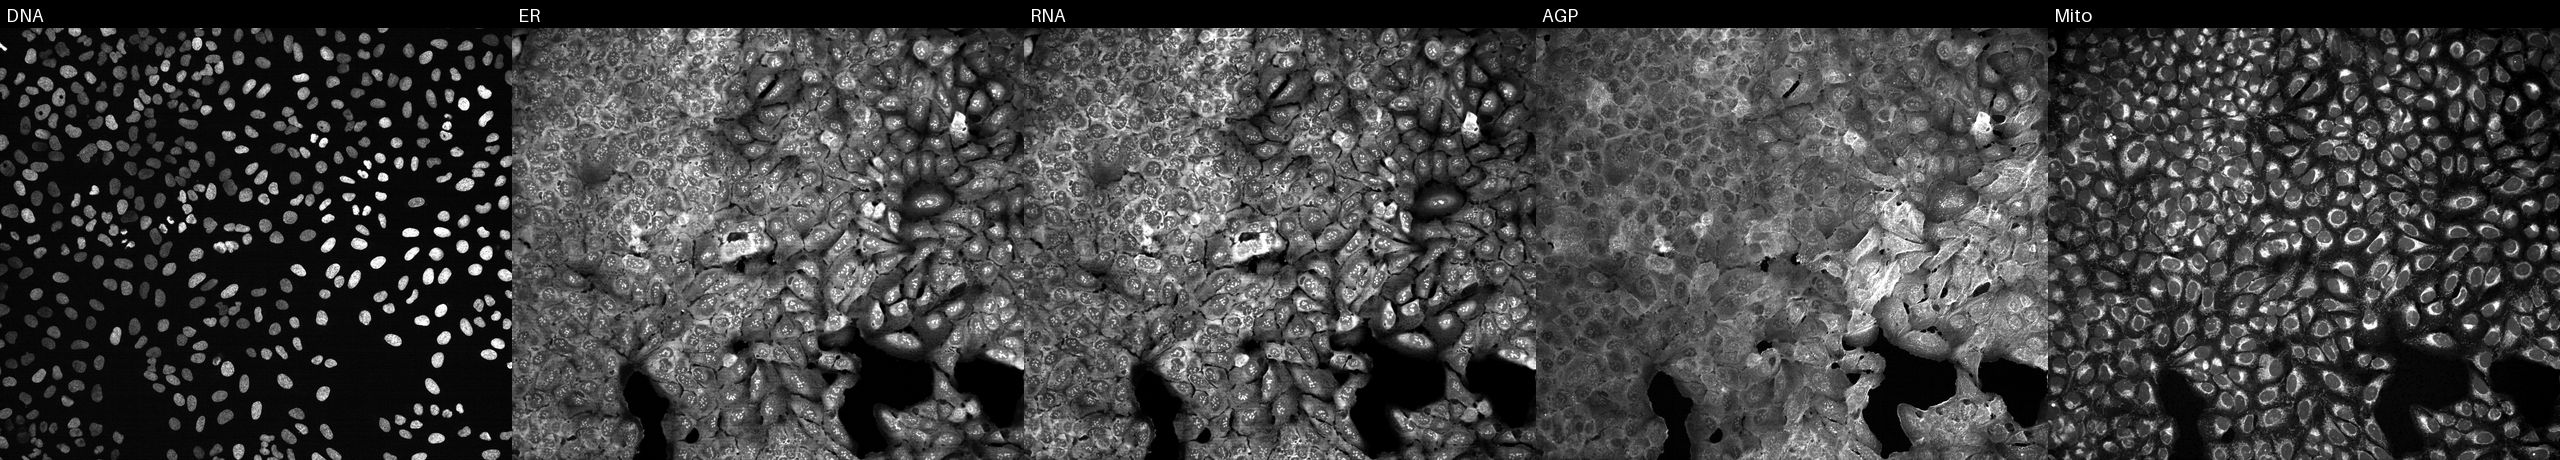
JUMP Cell Painting — CRISPR plate. U2OS cells with no CRISPR guide (negative control). Panels show, left to right, DNA, ER, RNA, AGP, and Mito.